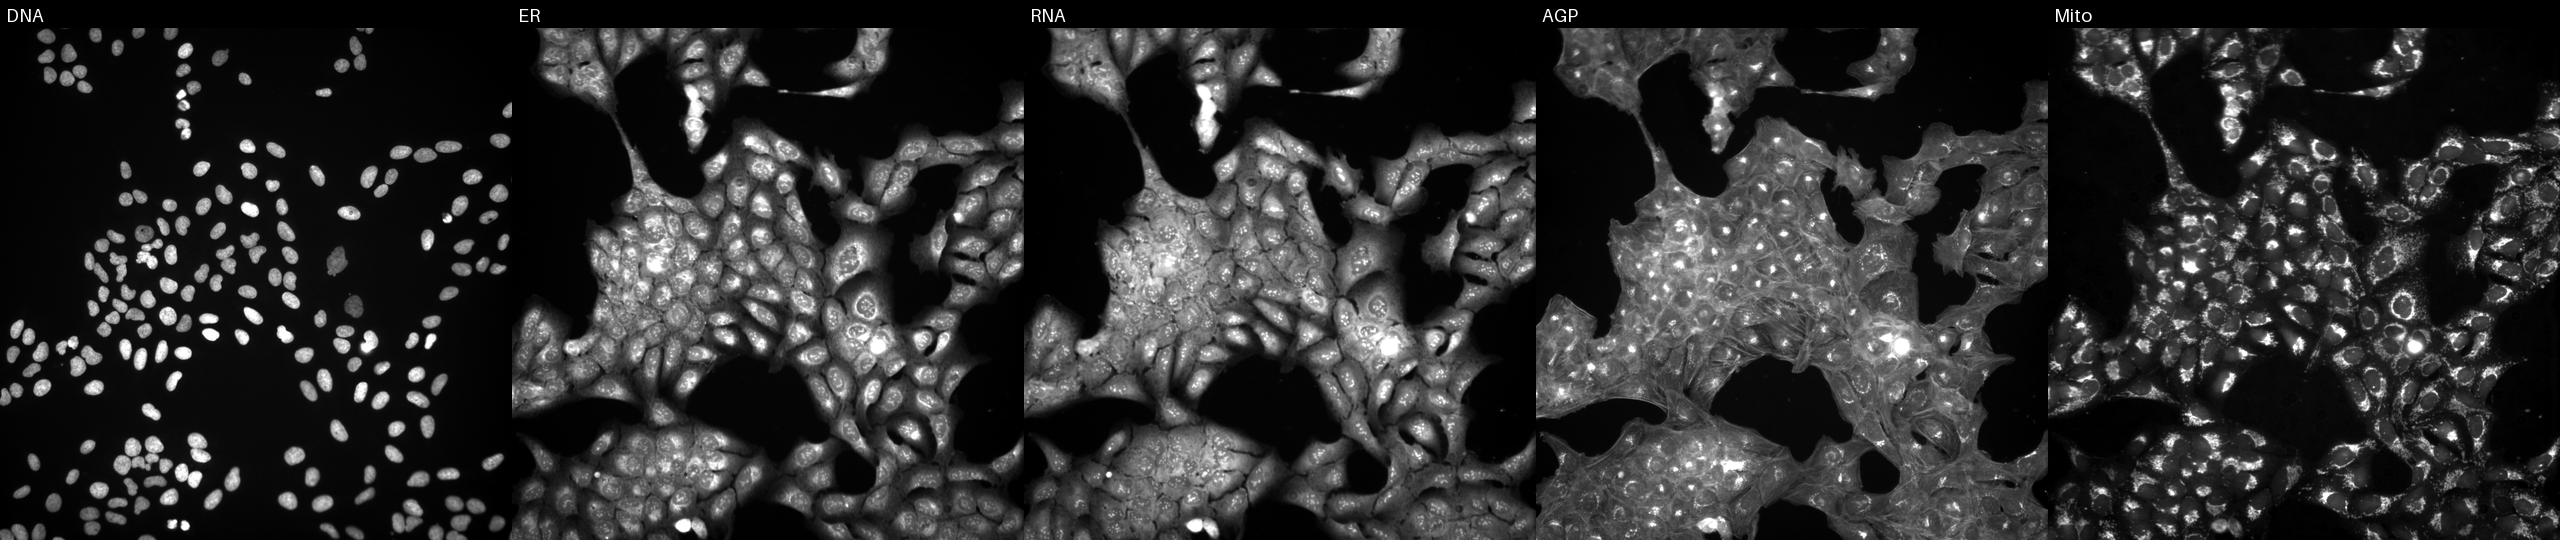
JUMP Cell Painting — COMPOUND plate. U2OS cells perturbed with a small-molecule compound (JUMP id JCP2022_028833). Channels (left→right): DNA, ER, RNA, AGP, and Mito.